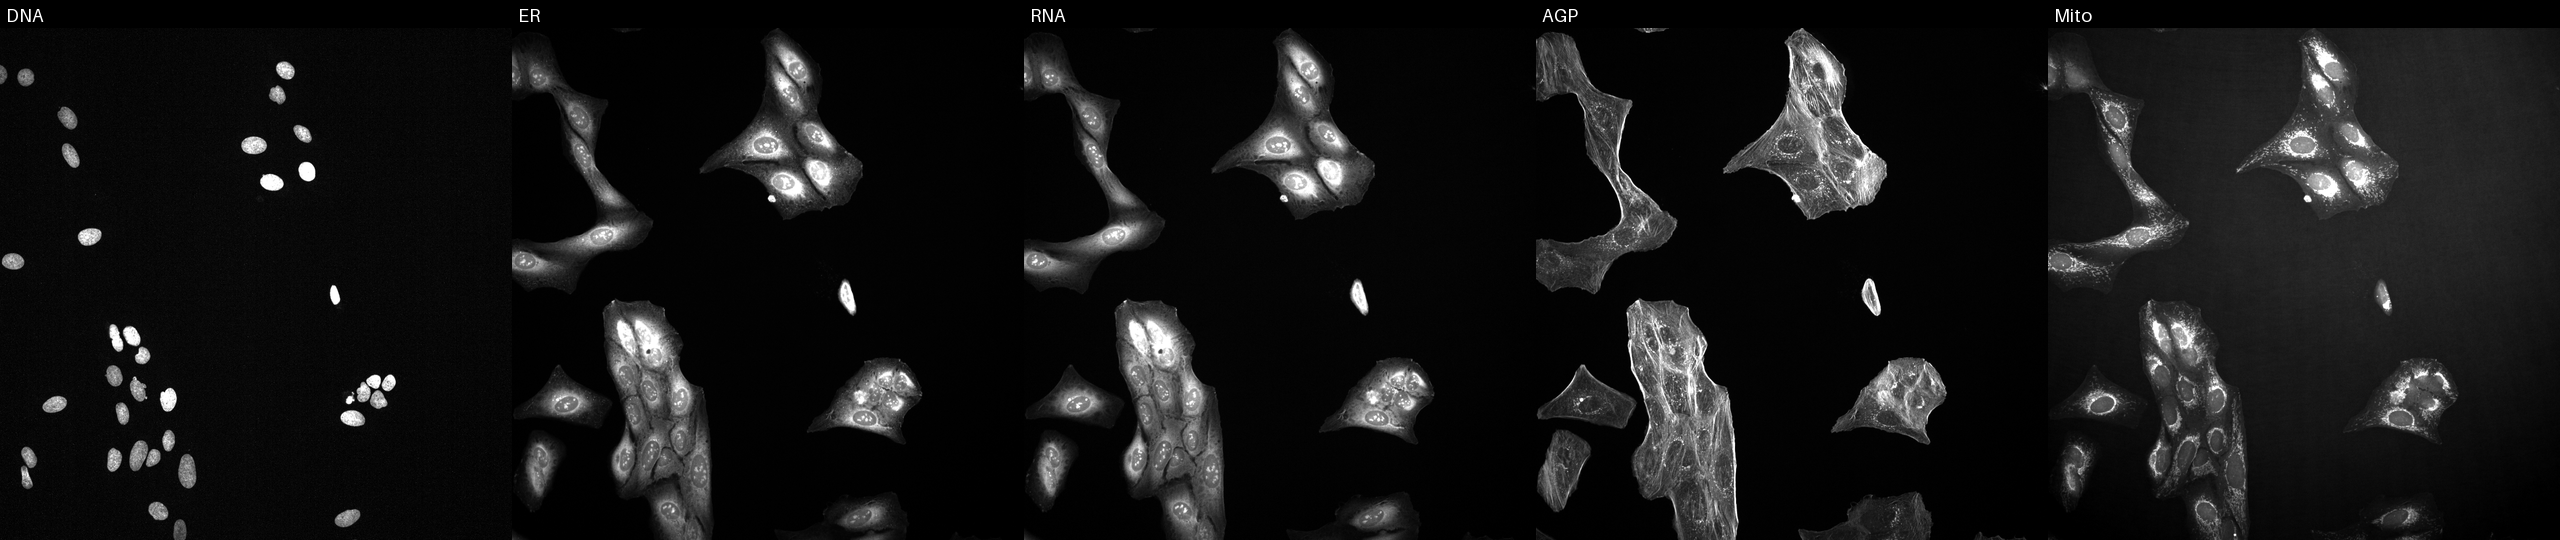
Panels show, left to right, DNA, ER, RNA, AGP, and Mito. U2OS osteosarcoma cells treated with a small-molecule compound (InChIKey RAMROQQYRRQPDL-UHFFFAOYSA-N) (JUMP id JCP2022_077089). Cell Painting assay, JUMP-CP dataset.